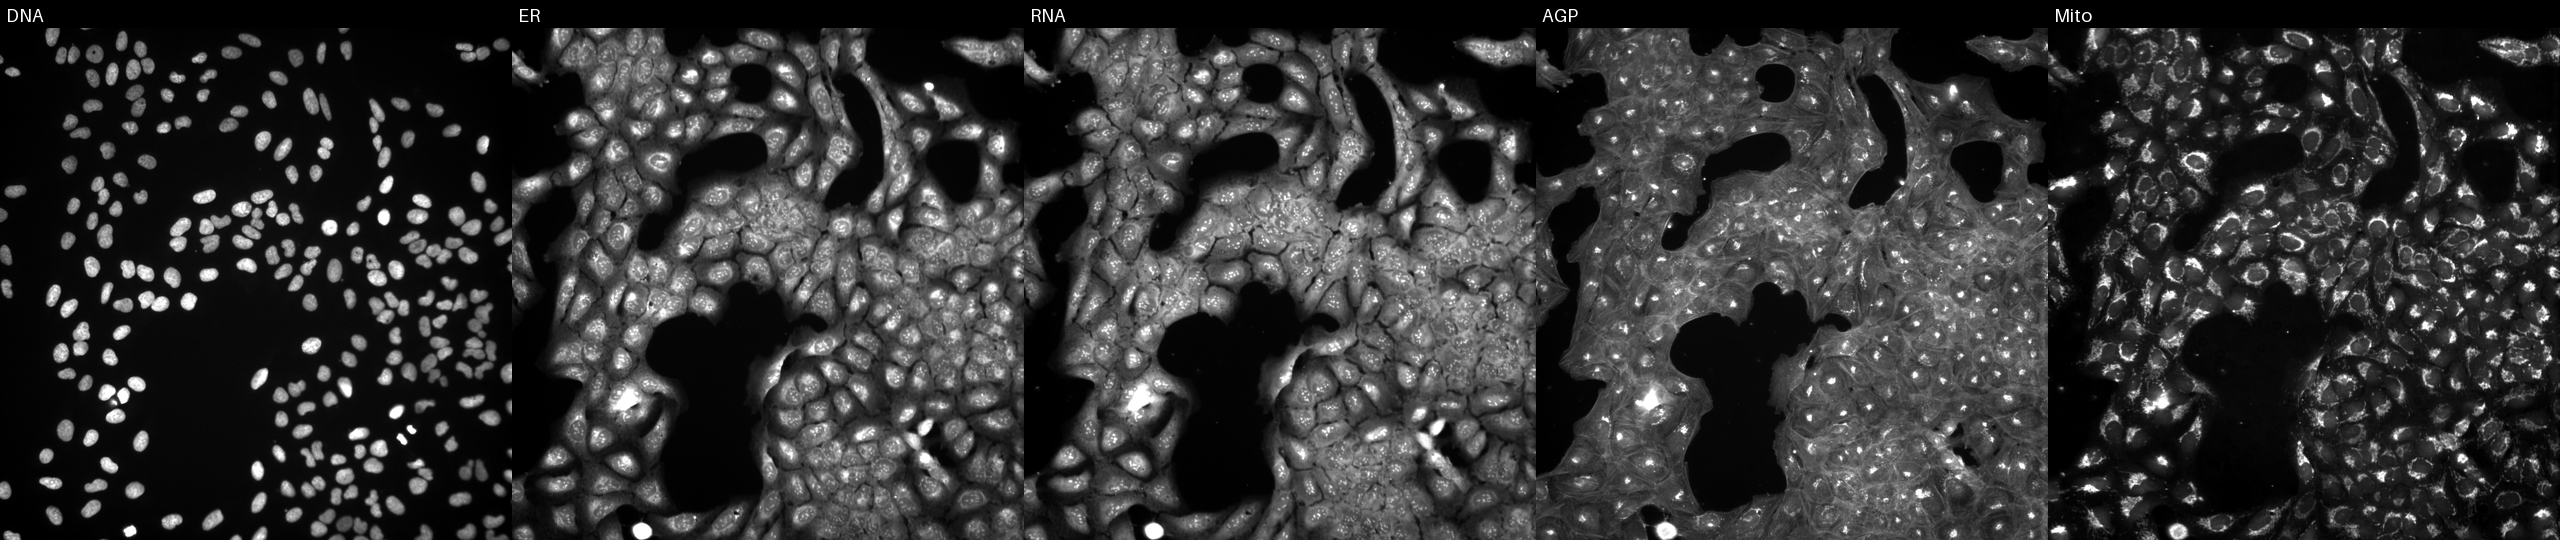
U2OS cells, Cell Painting assay, exposed to a small-molecule compound (InChIKey WATNXVHKRRTUFK-UHFFFAOYSA-N) [SMILES: CCCC(CCC)C(=O)NCc1ccc2c(cnn2-c2ccccc2OC)c1]. The five panels, left to right, show Hoechst 33342, concanavalin A, SYTO 14, phalloidin and WGA, MitoTracker. Each panel is percentile-stretched 16-bit fluorescence. Source 3, plate JCPQC052, well M06.